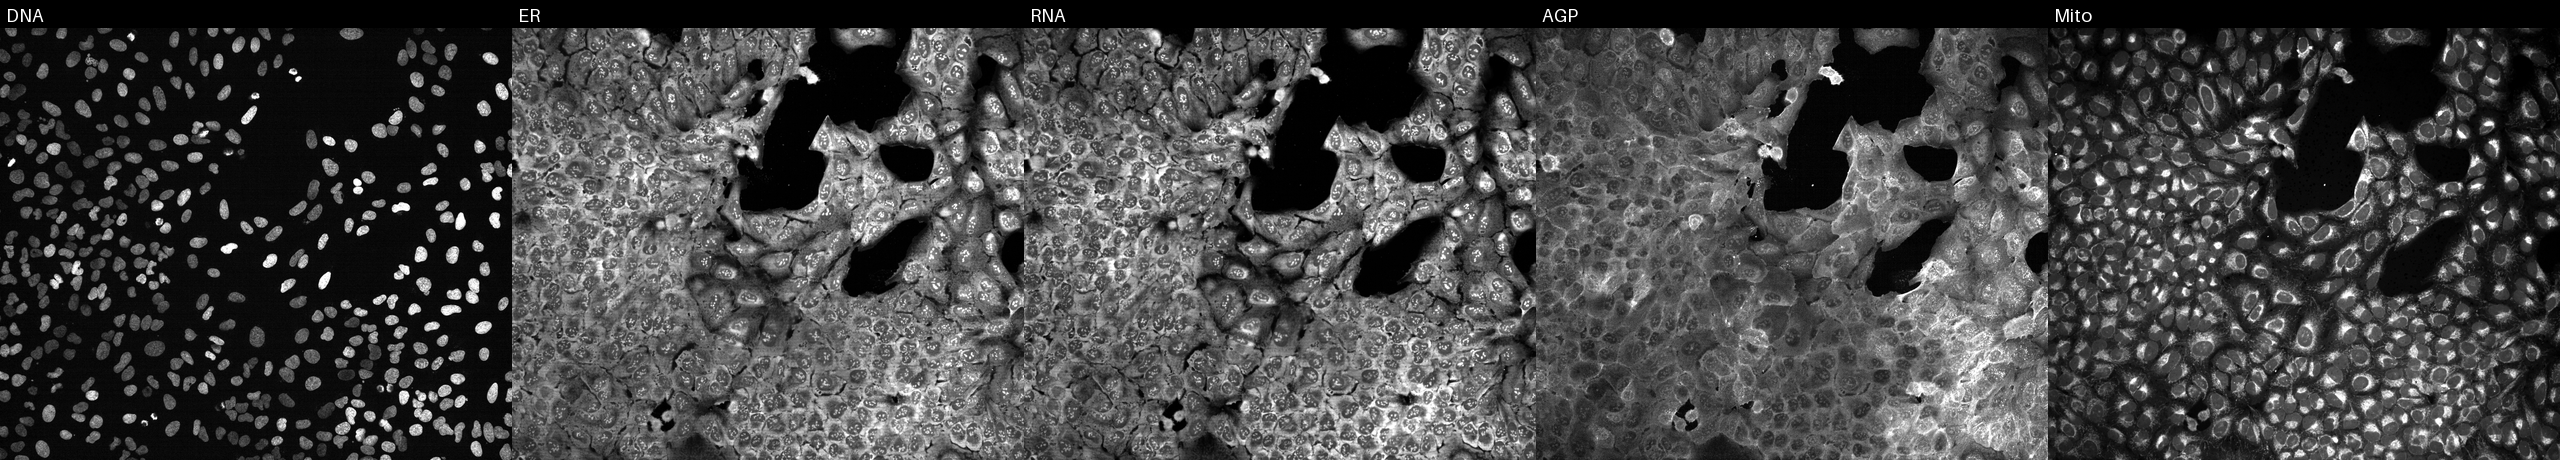
High-content fluorescence microscopy (Cell Painting). Cell line: U2OS. Perturbation: CRISPR-edited to disrupt L3HYPDH (JUMP id JCP2022_803763). Panels show, left to right, Hoechst 33342, concanavalin A, SYTO 14, phalloidin and WGA, MitoTracker.